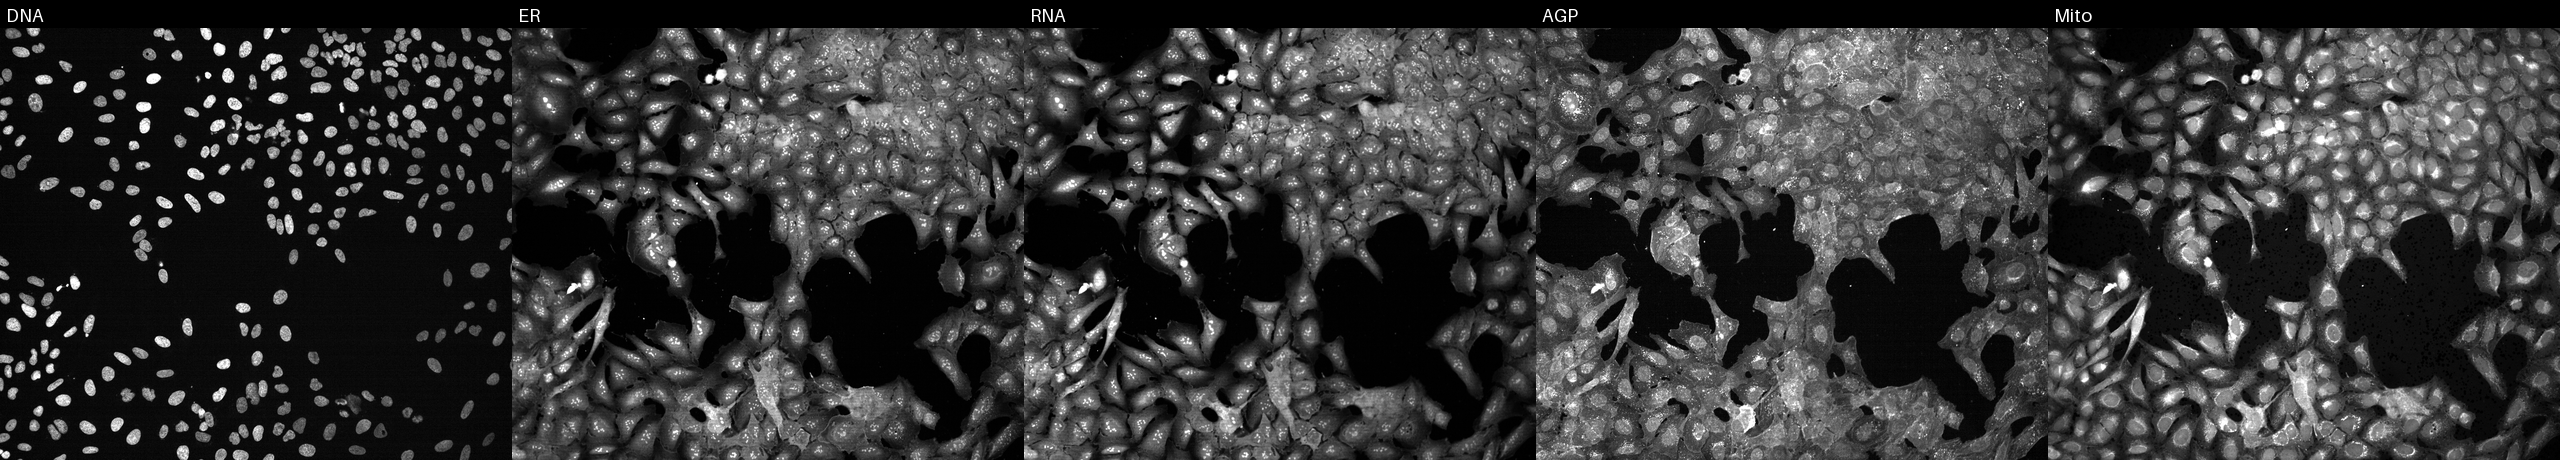
JUMP Cell Painting — CRISPR plate. U2OS cells CRISPR-edited to disrupt KPNA1 (JUMP id JCP2022_803747). Panels show, left to right, DNA, ER, RNA, AGP, and Mito. Source 13, plate CP-CC9-R1-02, well C18.